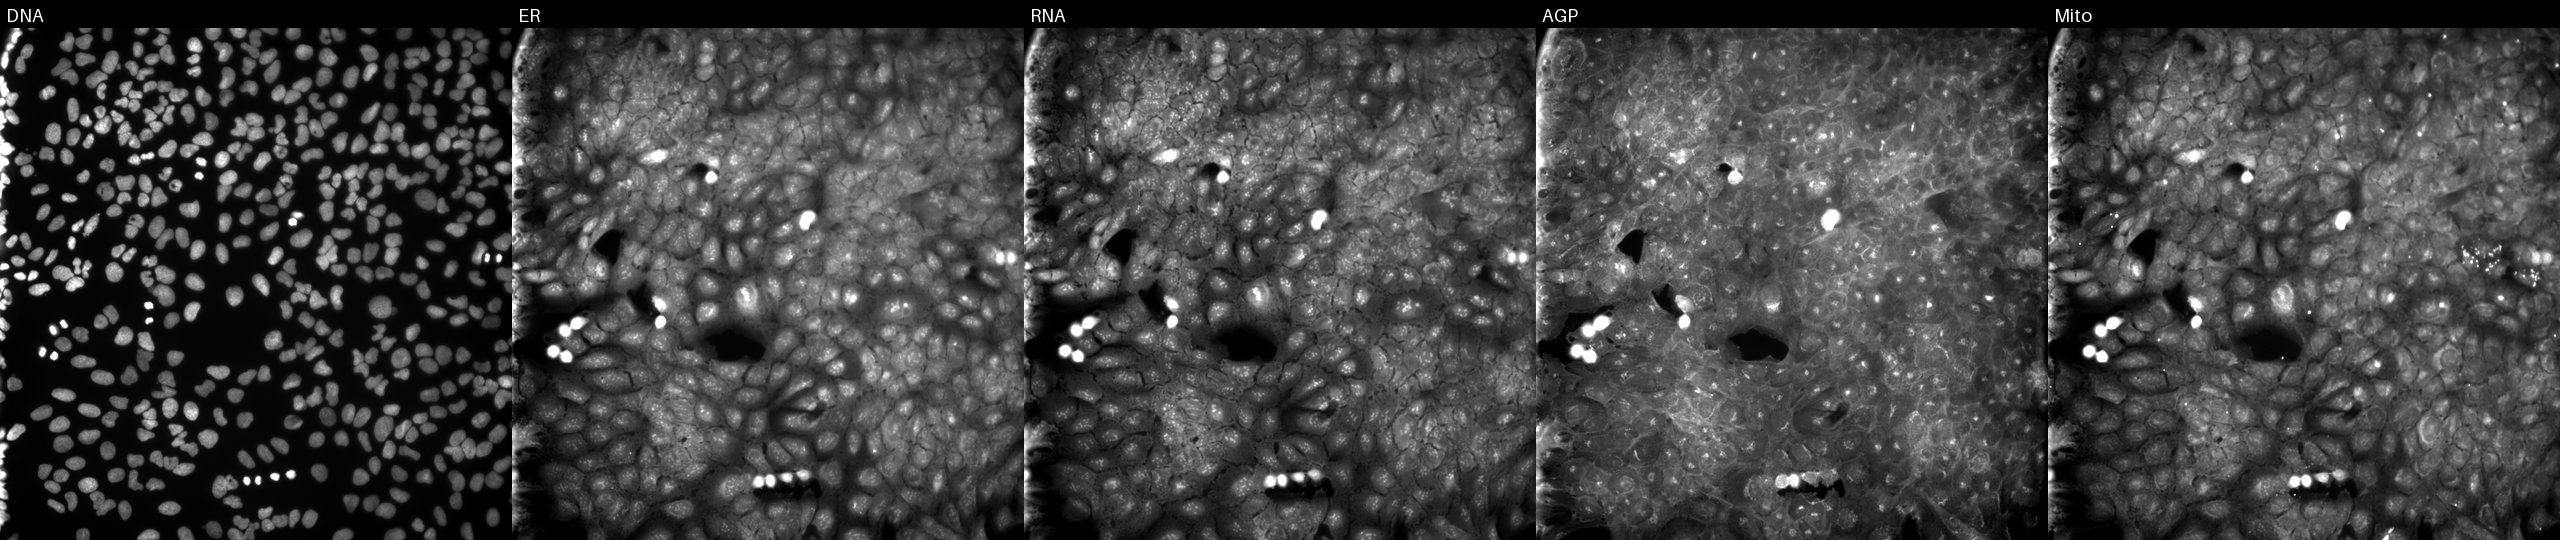
The five panels, left to right, show Hoechst 33342, concanavalin A, SYTO 14, phalloidin and WGA, MitoTracker. U2OS osteosarcoma cells perturbed with a small-molecule compound (InChIKey AAWUYRPZLXBHIA-UHFFFAOYSA-N) (JUMP id JCP2022_000180). Cell Painting assay, JUMP-CP dataset.